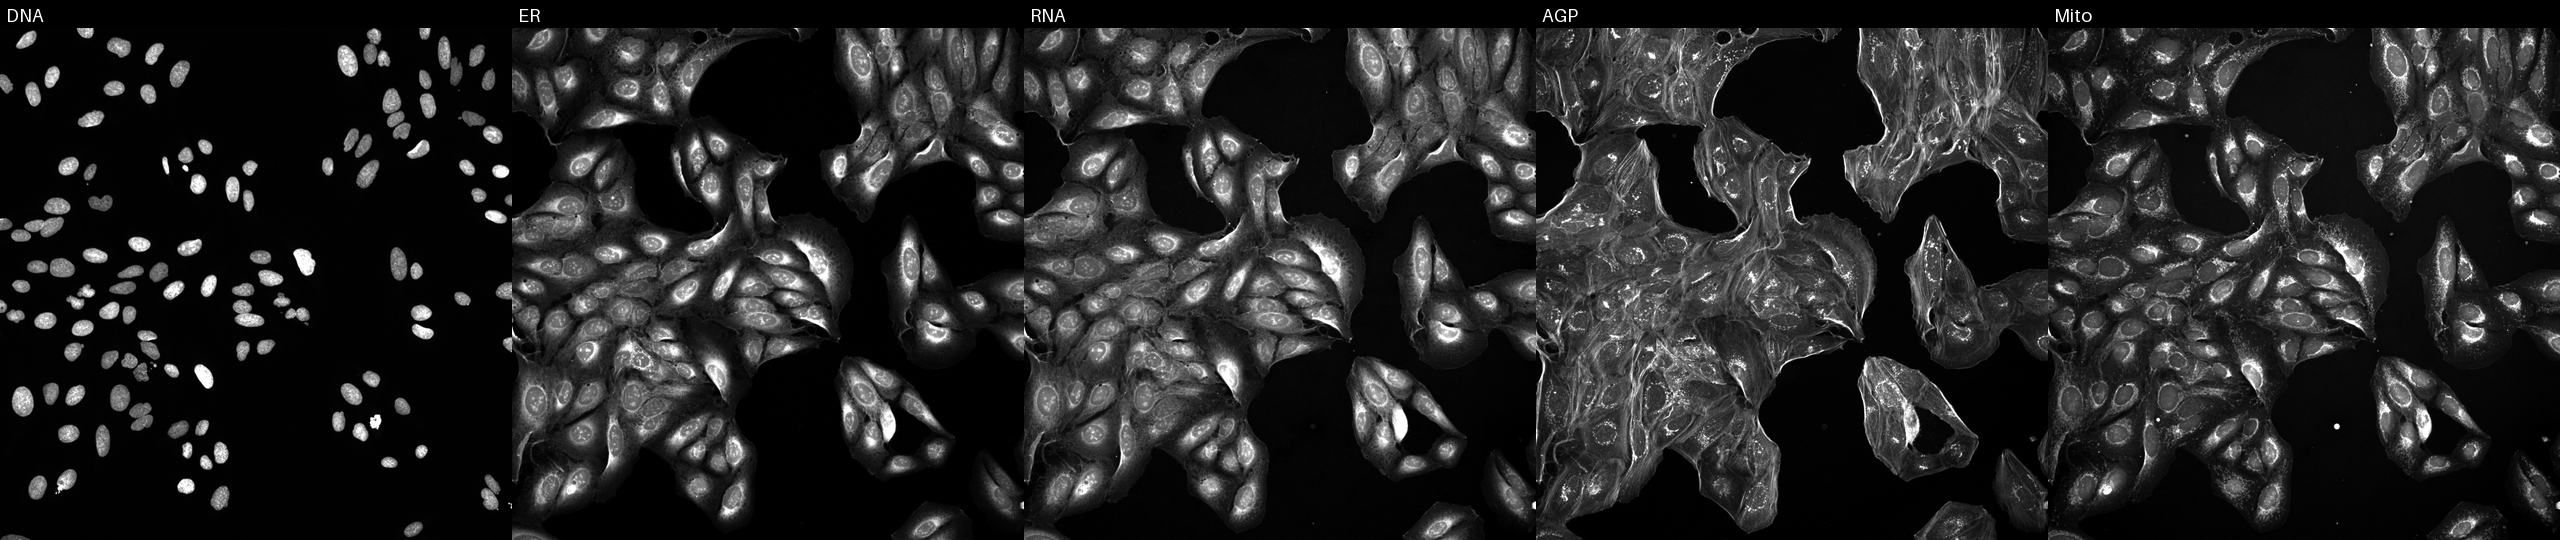
From left to right: Hoechst 33342, concanavalin A, SYTO 14, phalloidin and WGA, MitoTracker. U2OS osteosarcoma cells perturbed with a small-molecule compound. Cell Painting assay, JUMP-CP dataset. Source 5, plate ACPJUM051, well C22.